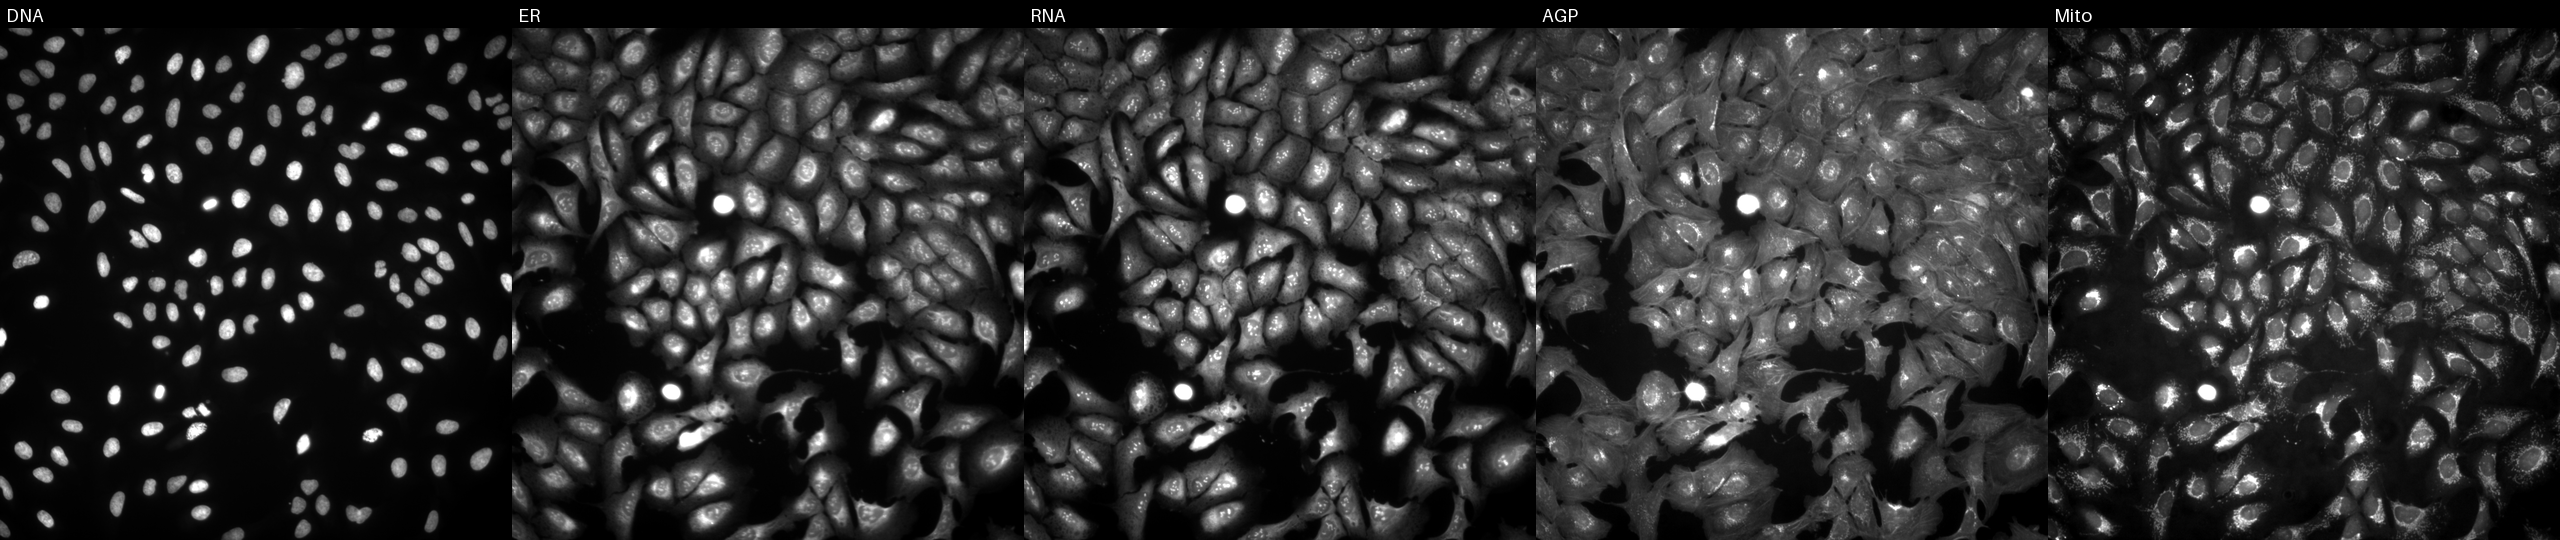
From left to right: DNA, ER, RNA, AGP, and Mito. U2OS osteosarcoma cells with MAJIN overexpressed (ORF) (JUMP id JCP2022_905000). Cell Painting assay, JUMP-CP dataset. Source 4, plate BR00123509, well A15.